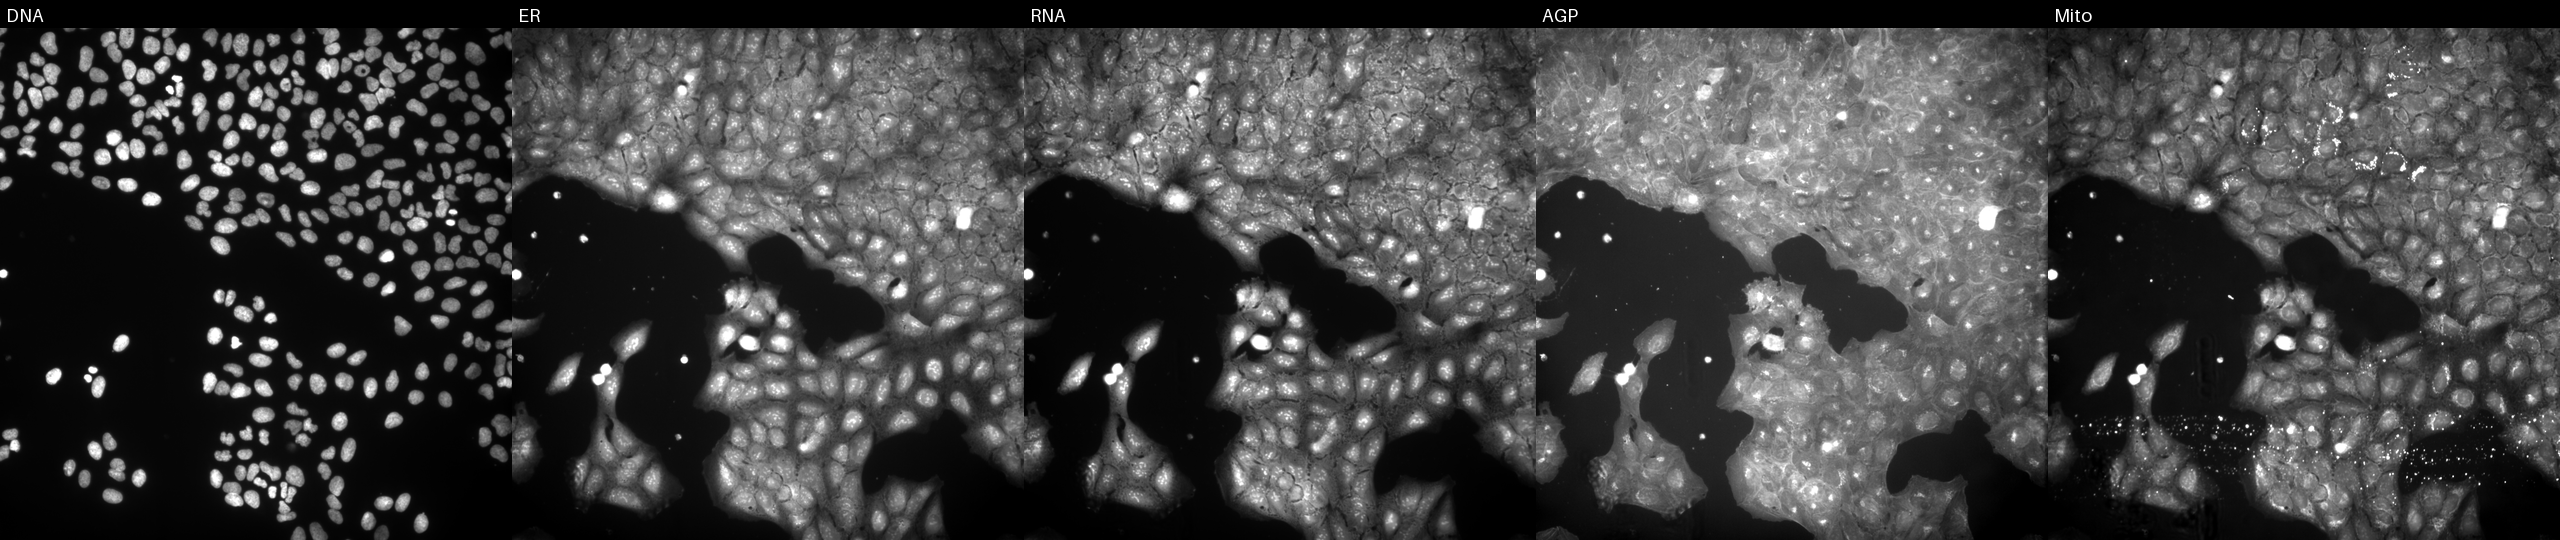
This image strip shows the five Cell Painting channels for a single field of U2OS cells treated with a small-molecule compound (InChIKey FWMNCFQXNDDXHI-UHFFFAOYSA-N). Channels (left→right): DNA (nuclei); ER (endoplasmic reticulum); RNA (nucleoli and cytoplasmic RNA); AGP (actin cytoskeleton, Golgi, and plasma membrane); Mito (mitochondria). Source 9, plate GR00003381, well F33.